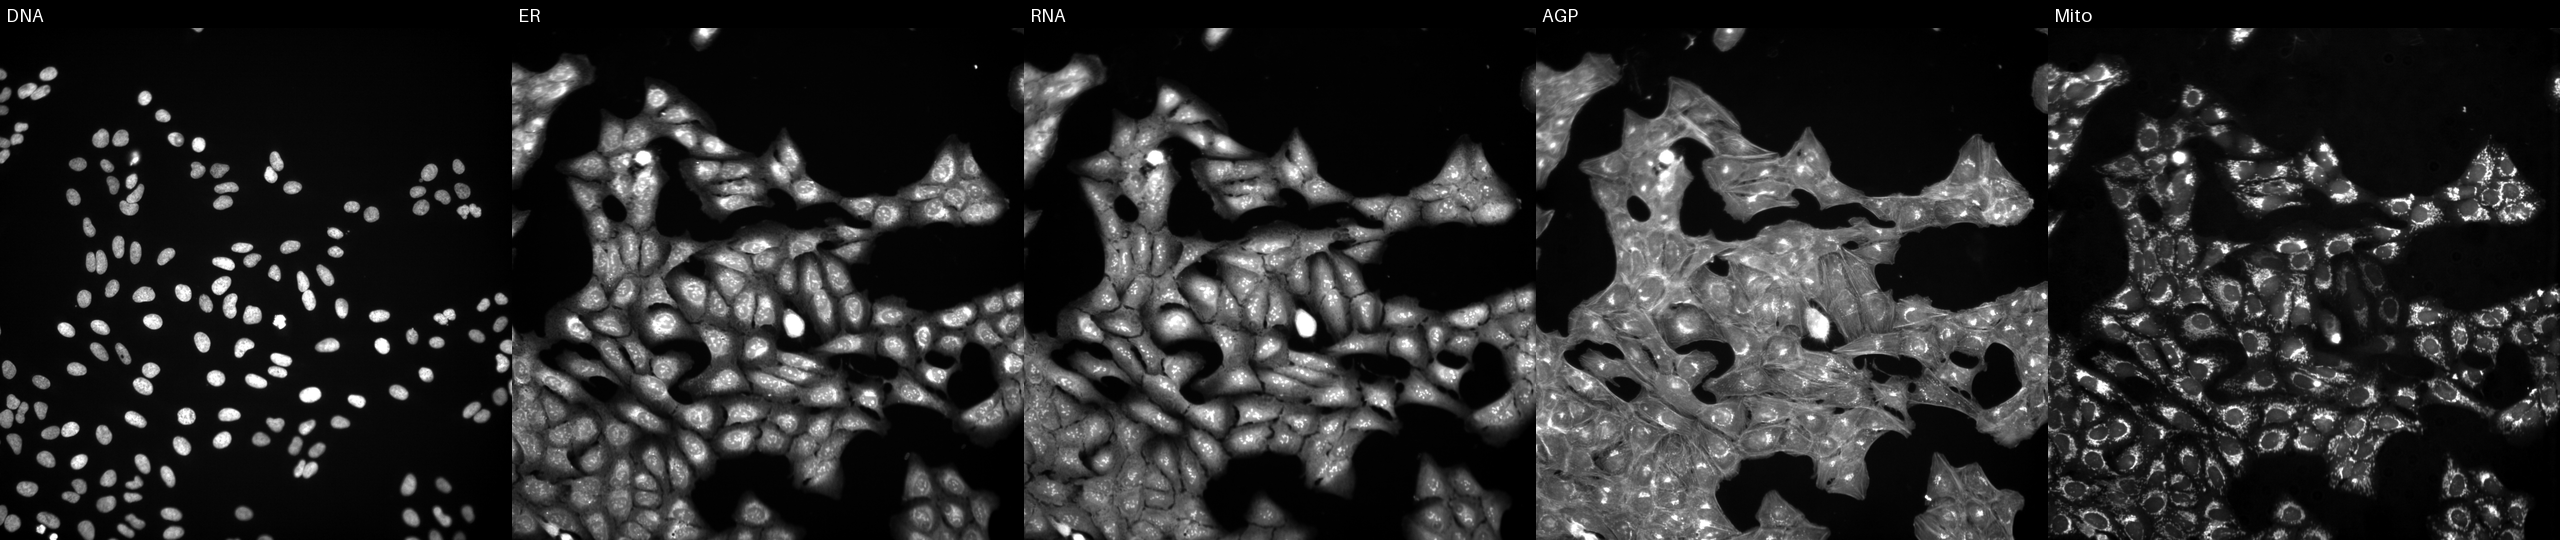
This image strip shows the five Cell Painting channels for a single field of U2OS cells perturbed with a small-molecule compound (InChIKey ICDMLAQPOAVWNH-UHFFFAOYSA-N) (JUMP id JCP2022_034137). Channels (left→right): Hoechst 33342, concanavalin A, SYTO 14, phalloidin and WGA, MitoTracker.